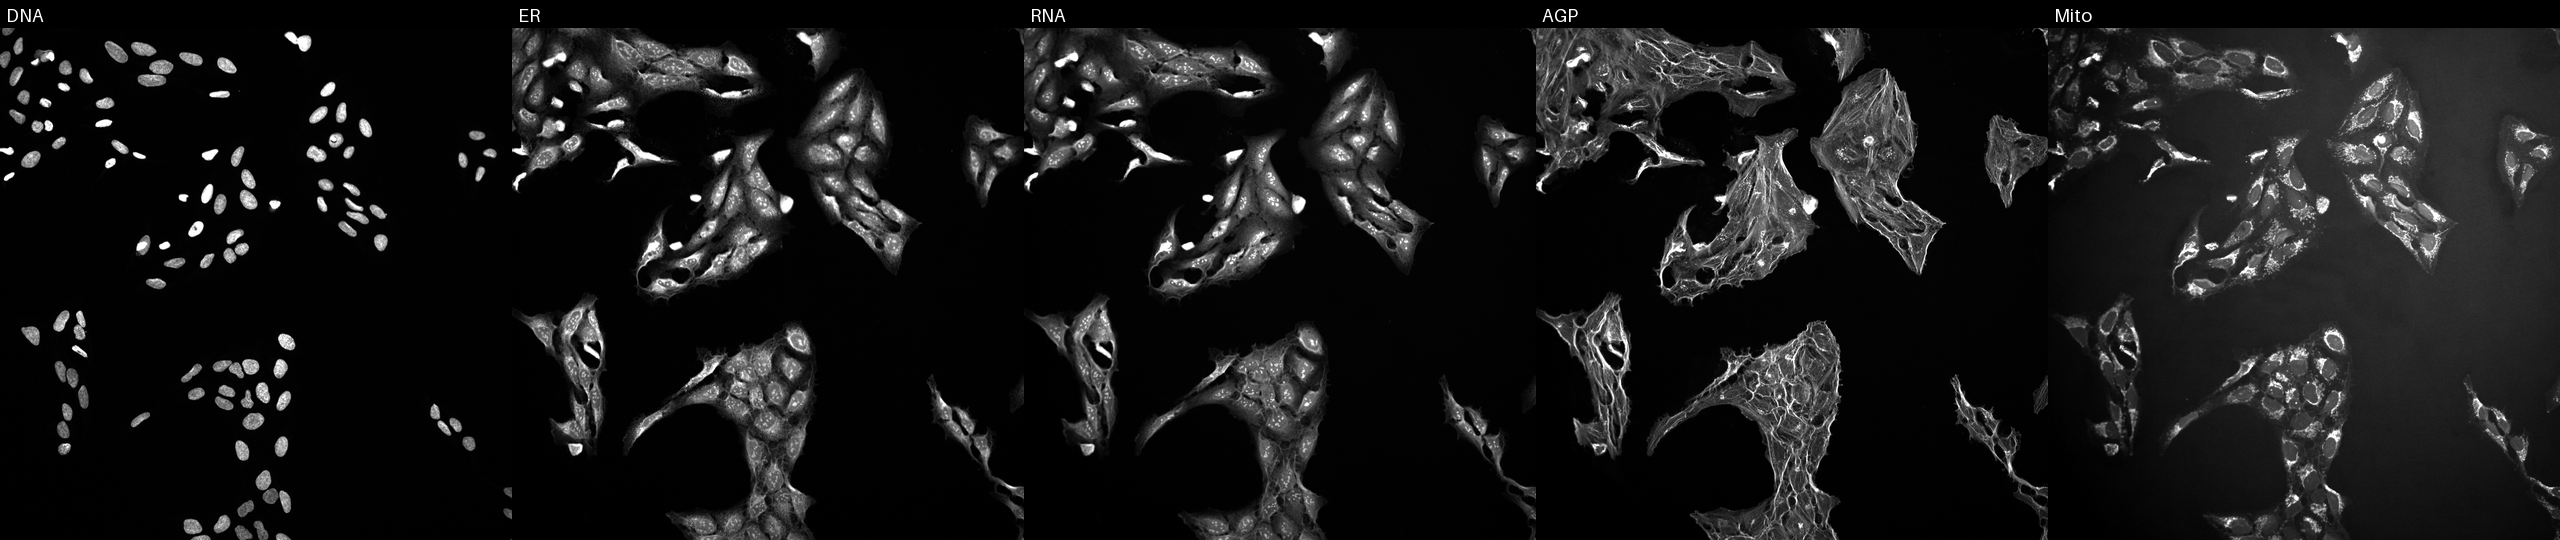
JUMP Cell Painting — TARGET2 plate. U2OS cells exposed to a small-molecule compound (InChIKey CUIHSIWYWATEQL-UHFFFAOYSA-N). From left to right: DNA (nuclei); ER (endoplasmic reticulum); RNA (nucleoli and cytoplasmic RNA); AGP (actin cytoskeleton, Golgi, and plasma membrane); Mito (mitochondria).